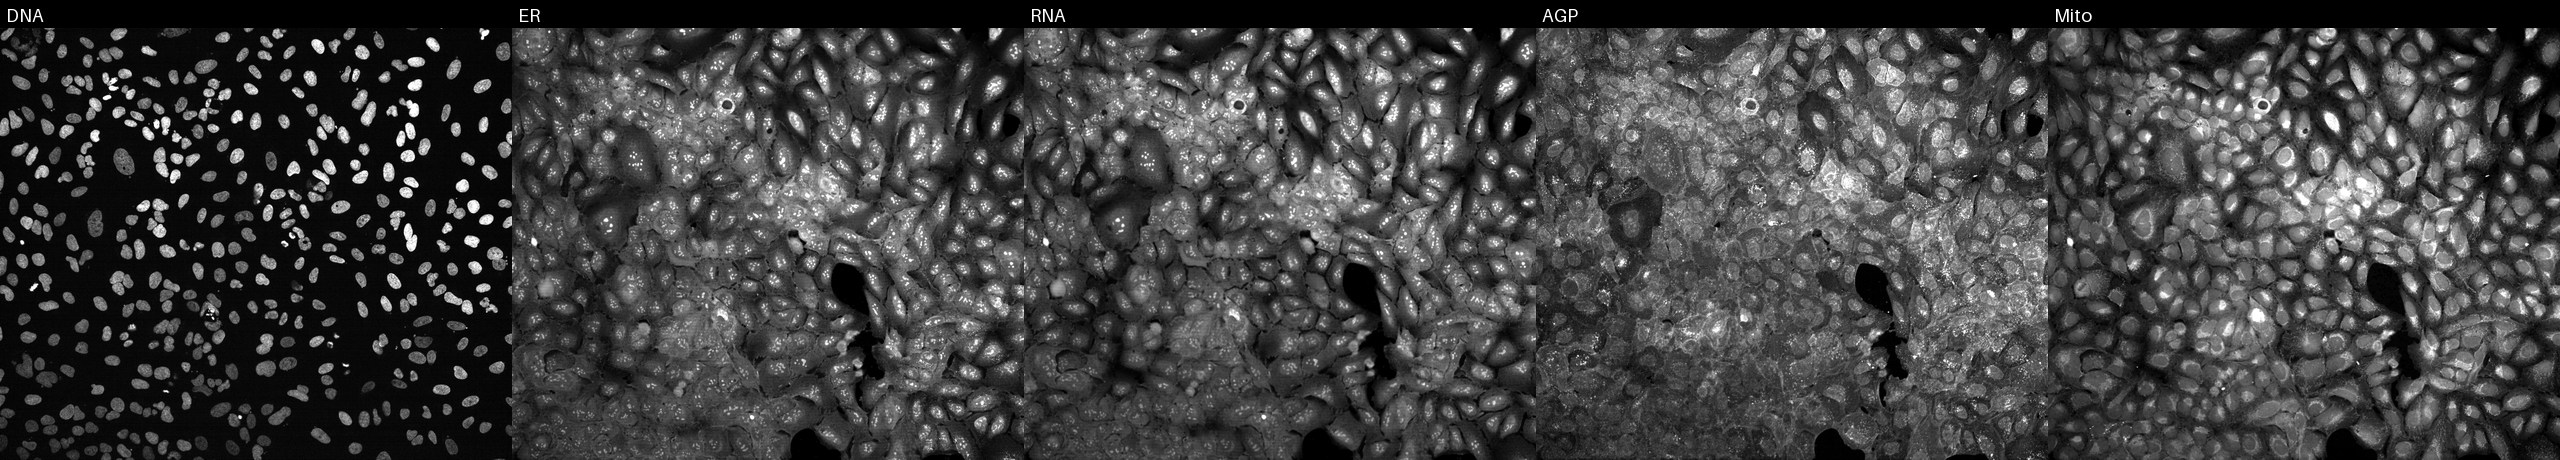
U2OS cells, Cell Painting assay, with MLYCD knocked out by CRISPR (JUMP id JCP2022_804203). Panels show, left to right, DNA, ER, RNA, AGP, and Mito. Each panel is percentile-stretched 16-bit fluorescence.